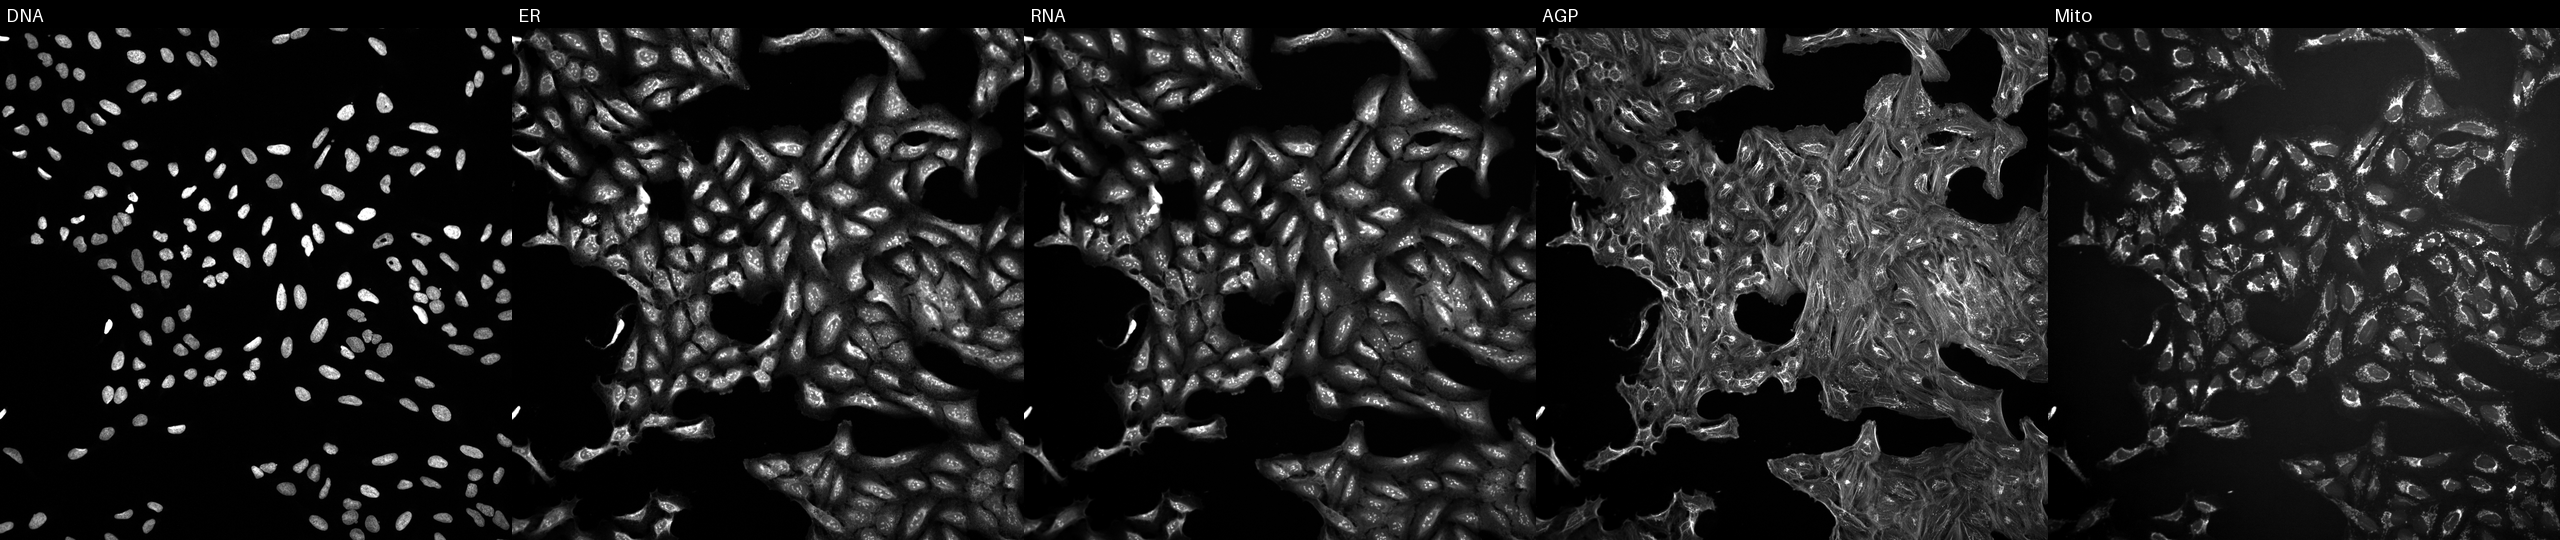
U2OS cells, Cell Painting assay, exposed to a small-molecule compound (InChIKey OUZWUKMCLIBBOG-UHFFFAOYSA-N) (JUMP id JCP2022_066287). The five panels, left to right, show DNA, ER, RNA, AGP, and Mito. Each panel is percentile-stretched 16-bit fluorescence.